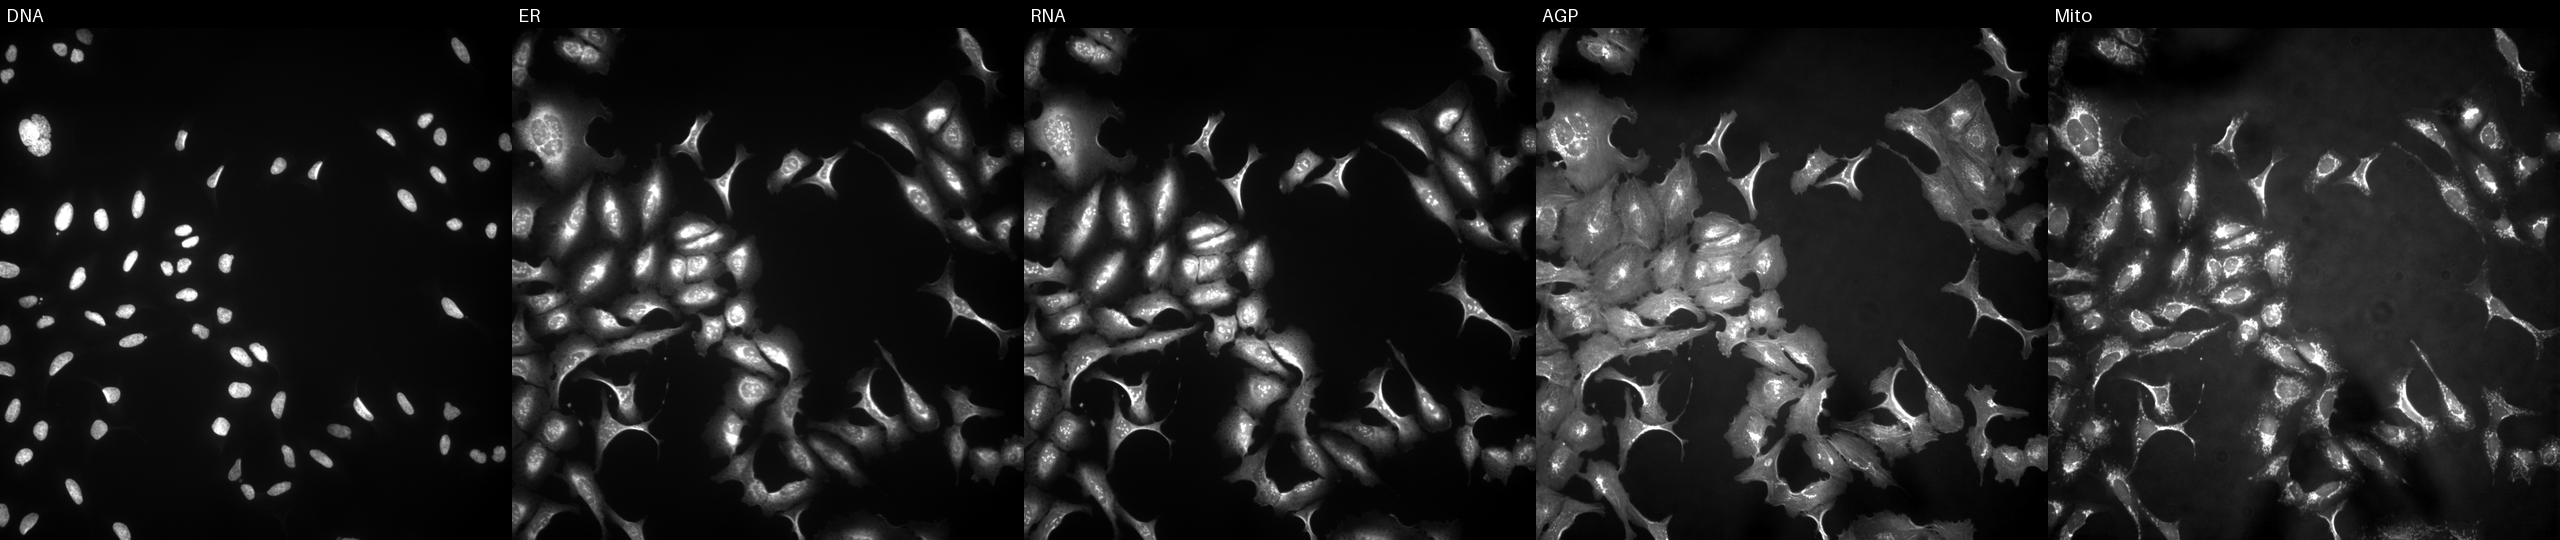
High-content fluorescence microscopy (Cell Painting). Cell line: U2OS. Perturbation: with SCEL overexpressed (ORF). From left to right: DNA (nuclei); ER (endoplasmic reticulum); RNA (nucleoli and cytoplasmic RNA); AGP (actin cytoskeleton, Golgi, and plasma membrane); Mito (mitochondria). Source 4, plate BR00123506, well M14.